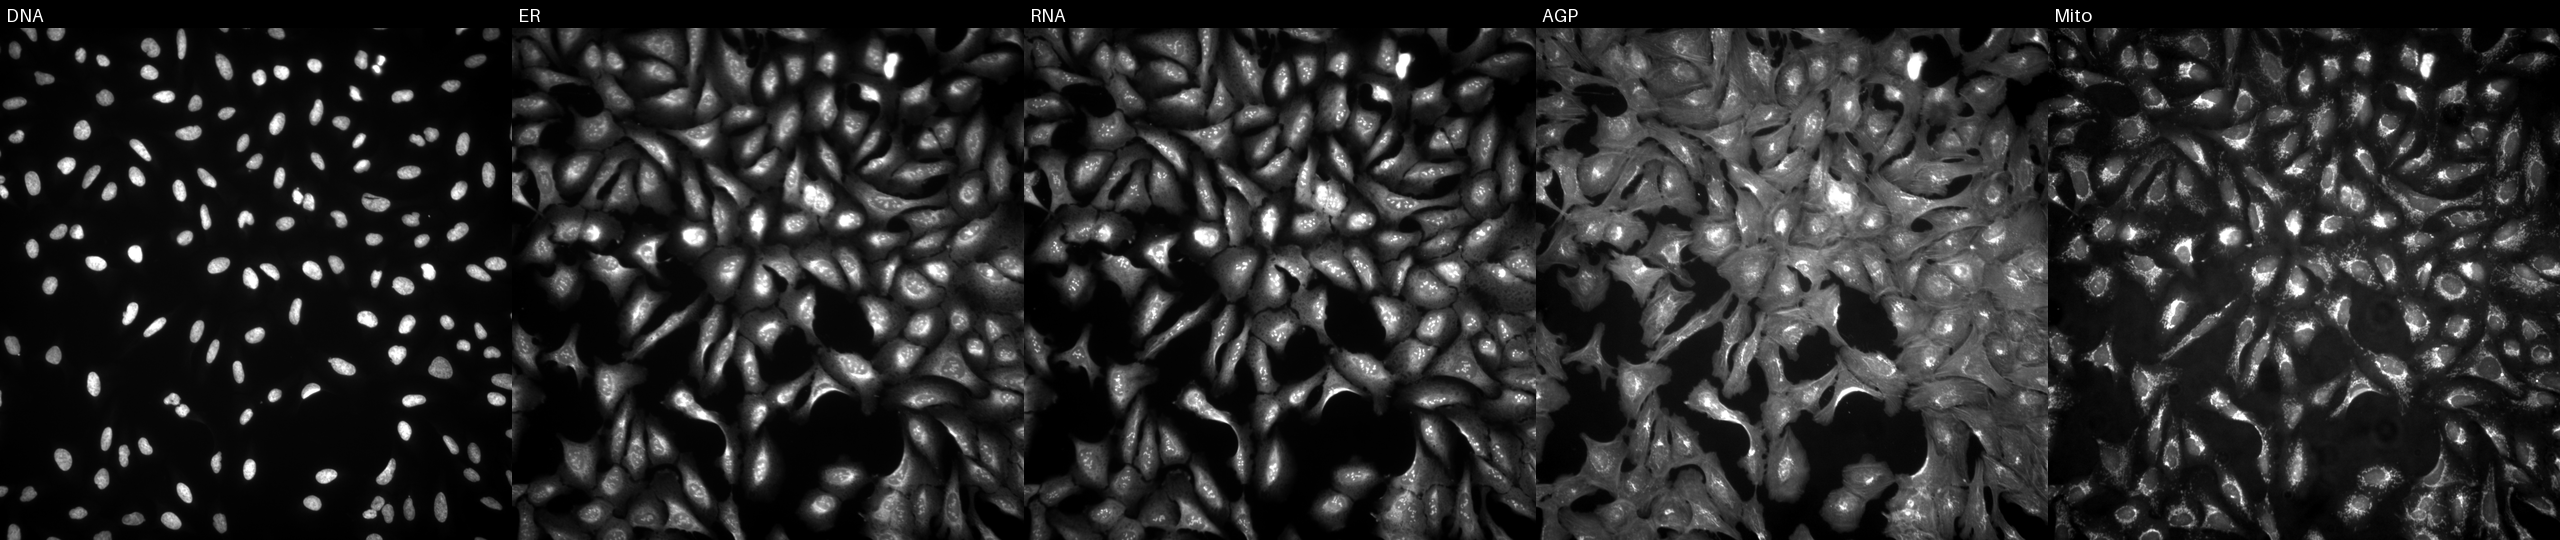
High-content fluorescence microscopy (Cell Painting). Cell line: U2OS. Perturbation: with TMEM182 overexpressed (ORF). The five panels, left to right, show DNA (nuclei); ER (endoplasmic reticulum); RNA (nucleoli and cytoplasmic RNA); AGP (actin cytoskeleton, Golgi, and plasma membrane); Mito (mitochondria). Source 4, plate BR00123509, well C10.